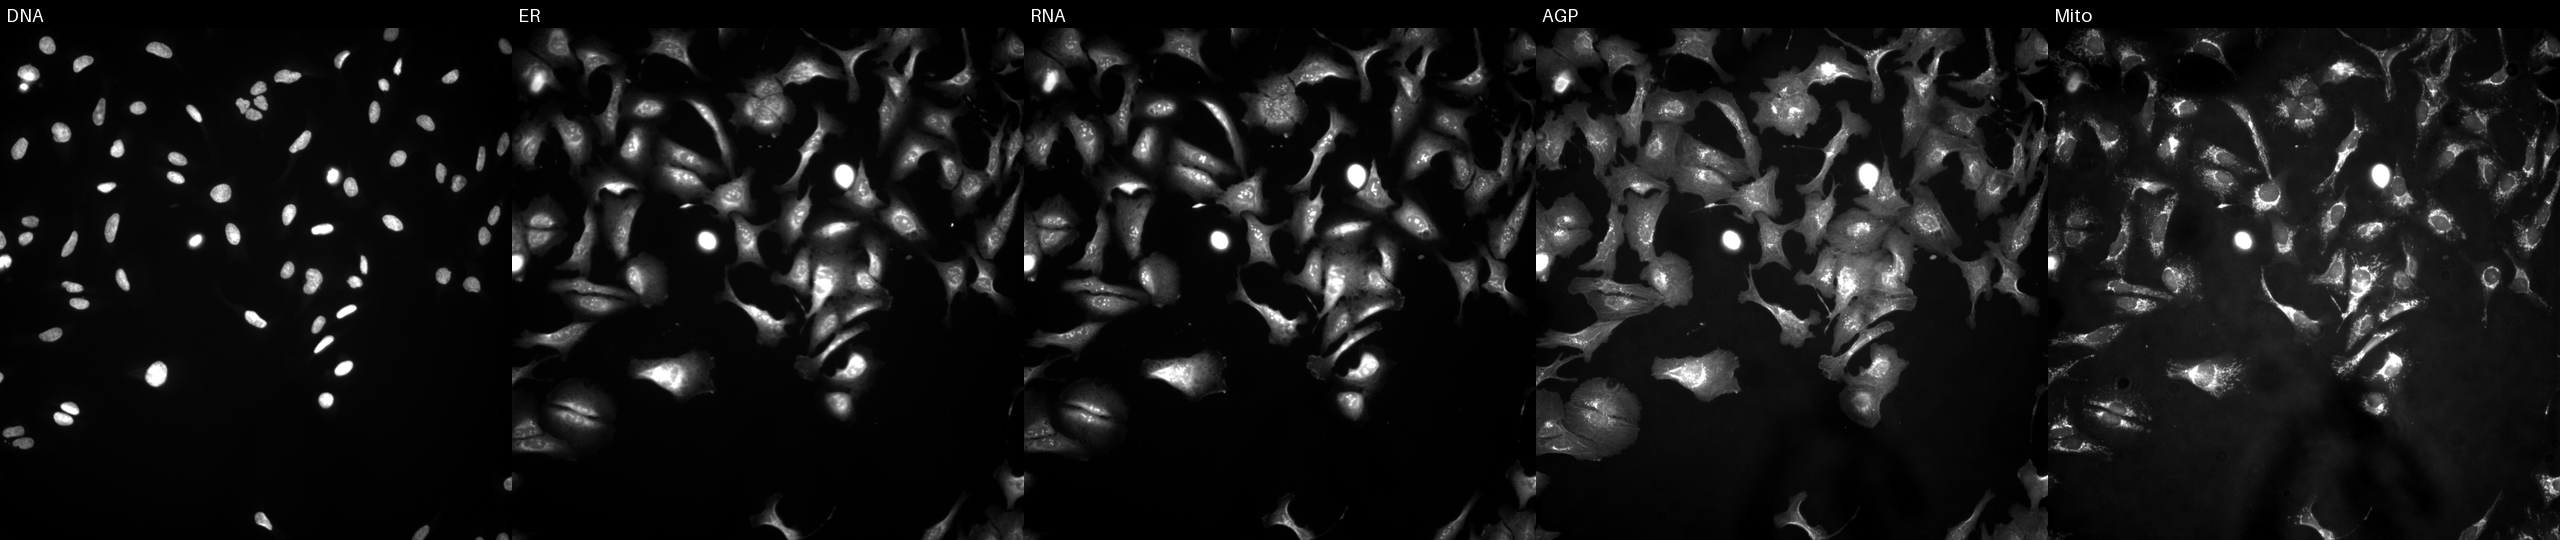
High-content fluorescence microscopy (Cell Painting). Cell line: U2OS. Perturbation: transduced with an ORF construct for BTF3 (JUMP id JCP2022_900166). Channels (left→right): DNA (nuclei); ER (endoplasmic reticulum); RNA (nucleoli and cytoplasmic RNA); AGP (actin cytoskeleton, Golgi, and plasma membrane); Mito (mitochondria).